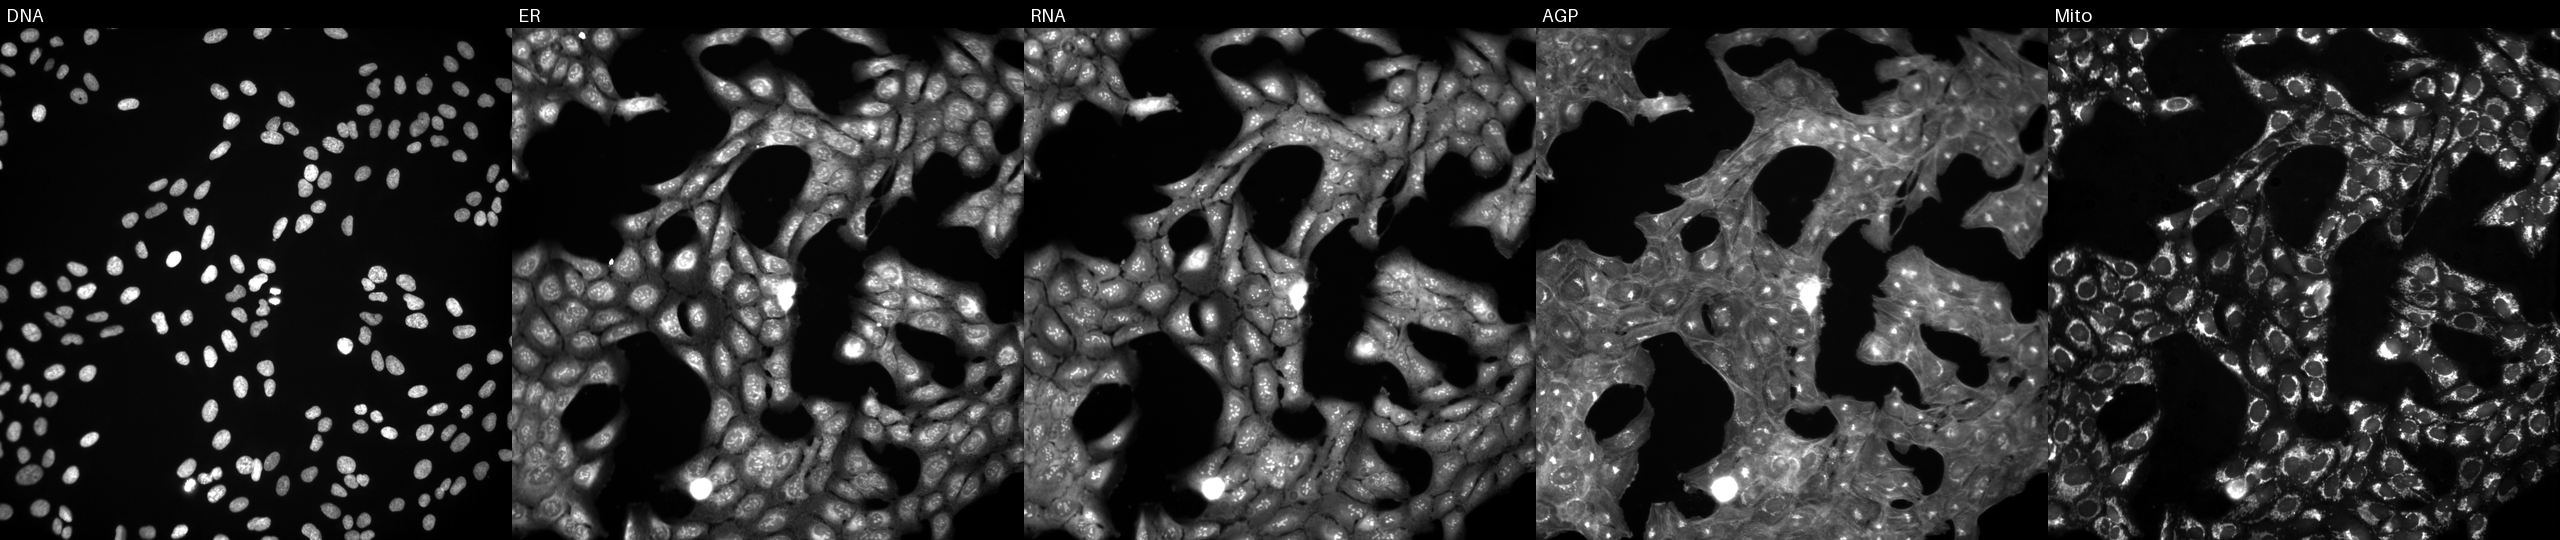
U2OS cells, Cell Painting assay, treated with a small-molecule compound (InChIKey IIQUYGWWHIHOCF-UHFFFAOYSA-N) [SMILES: O=C(NCCO)c1cccc(-c2cc(=Nc3ccc(OC(F)(F)F)cc3)[nH]cn2)c1]. From left to right: DNA, ER, RNA, AGP, and Mito. Each panel is percentile-stretched 16-bit fluorescence.